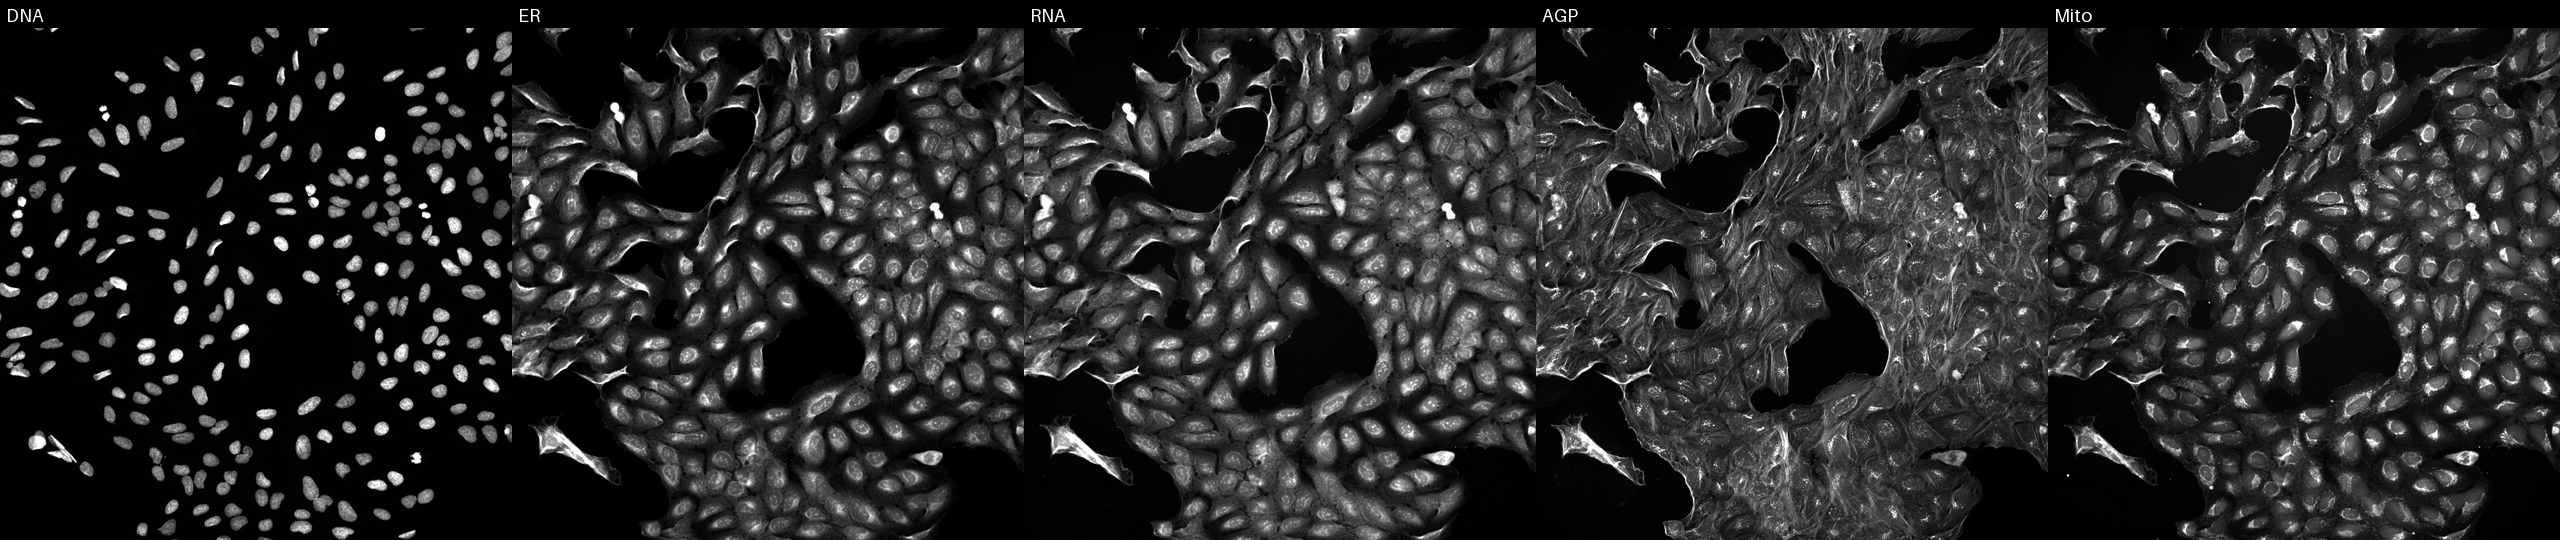
JUMP Cell Painting — TARGET2 plate. U2OS cells treated with DMSO vehicle only (negative control) (JUMP id JCP2022_033924). Panels show, left to right, DNA (nuclei); ER (endoplasmic reticulum); RNA (nucleoli and cytoplasmic RNA); AGP (actin cytoskeleton, Golgi, and plasma membrane); Mito (mitochondria). Source 5, plate ACPJUM051, well H18.